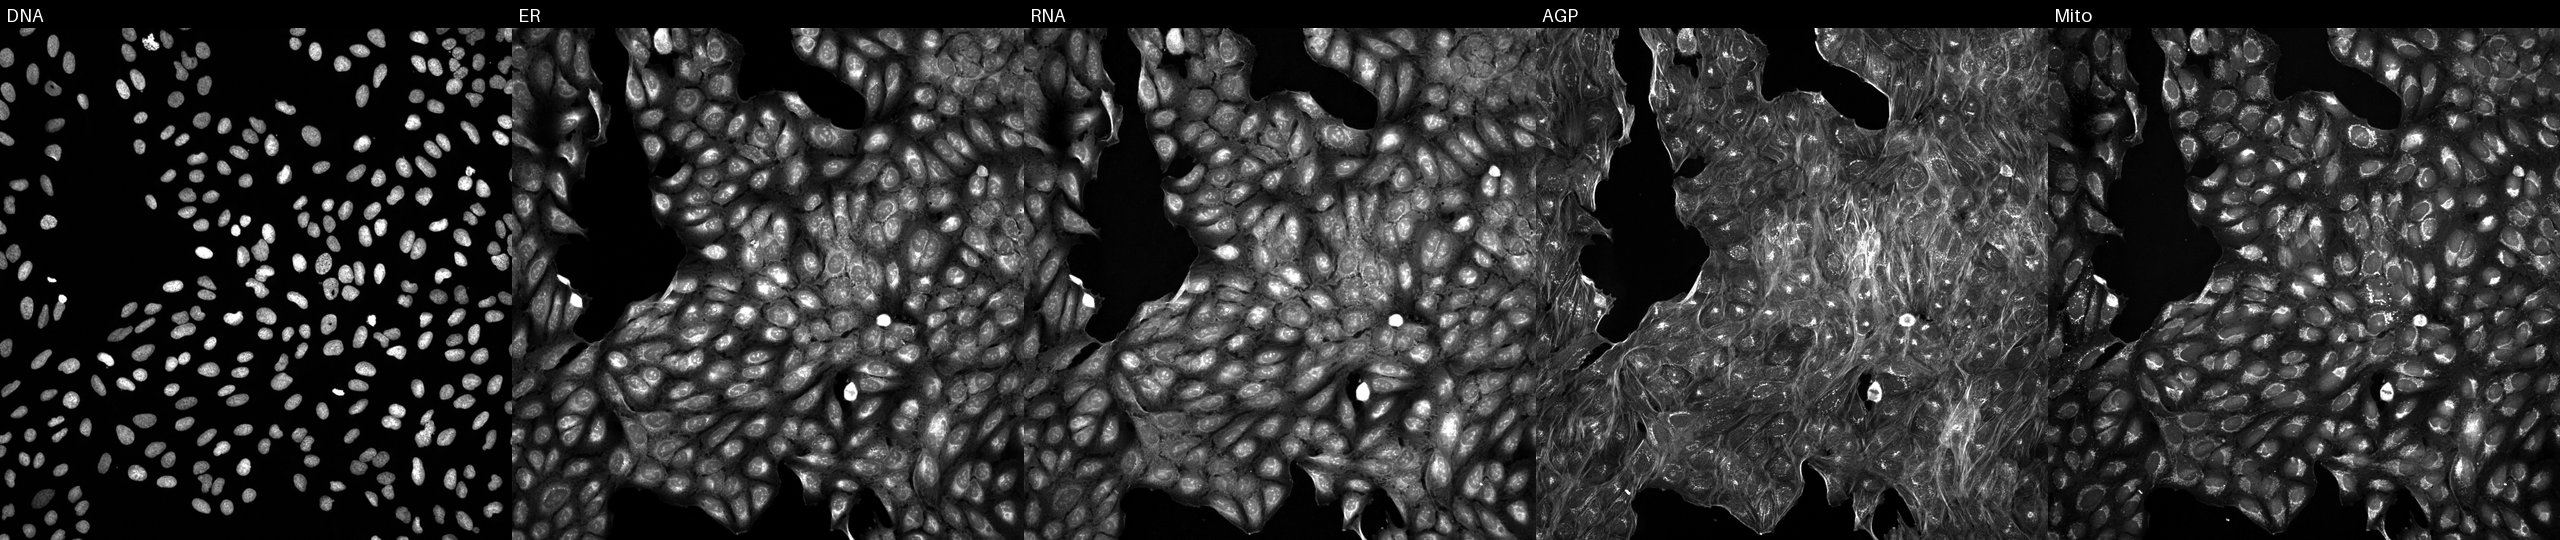
JUMP Cell Painting — TARGET2 plate. U2OS cells perturbed with a small-molecule compound (InChIKey UZDORQWMYRRLQV-UHFFFAOYSA-N) (JUMP id JCP2022_092464). The five panels, left to right, show DNA (nuclei); ER (endoplasmic reticulum); RNA (nucleoli and cytoplasmic RNA); AGP (actin cytoskeleton, Golgi, and plasma membrane); Mito (mitochondria). Source 5, plate ACPJUM032, well E21.